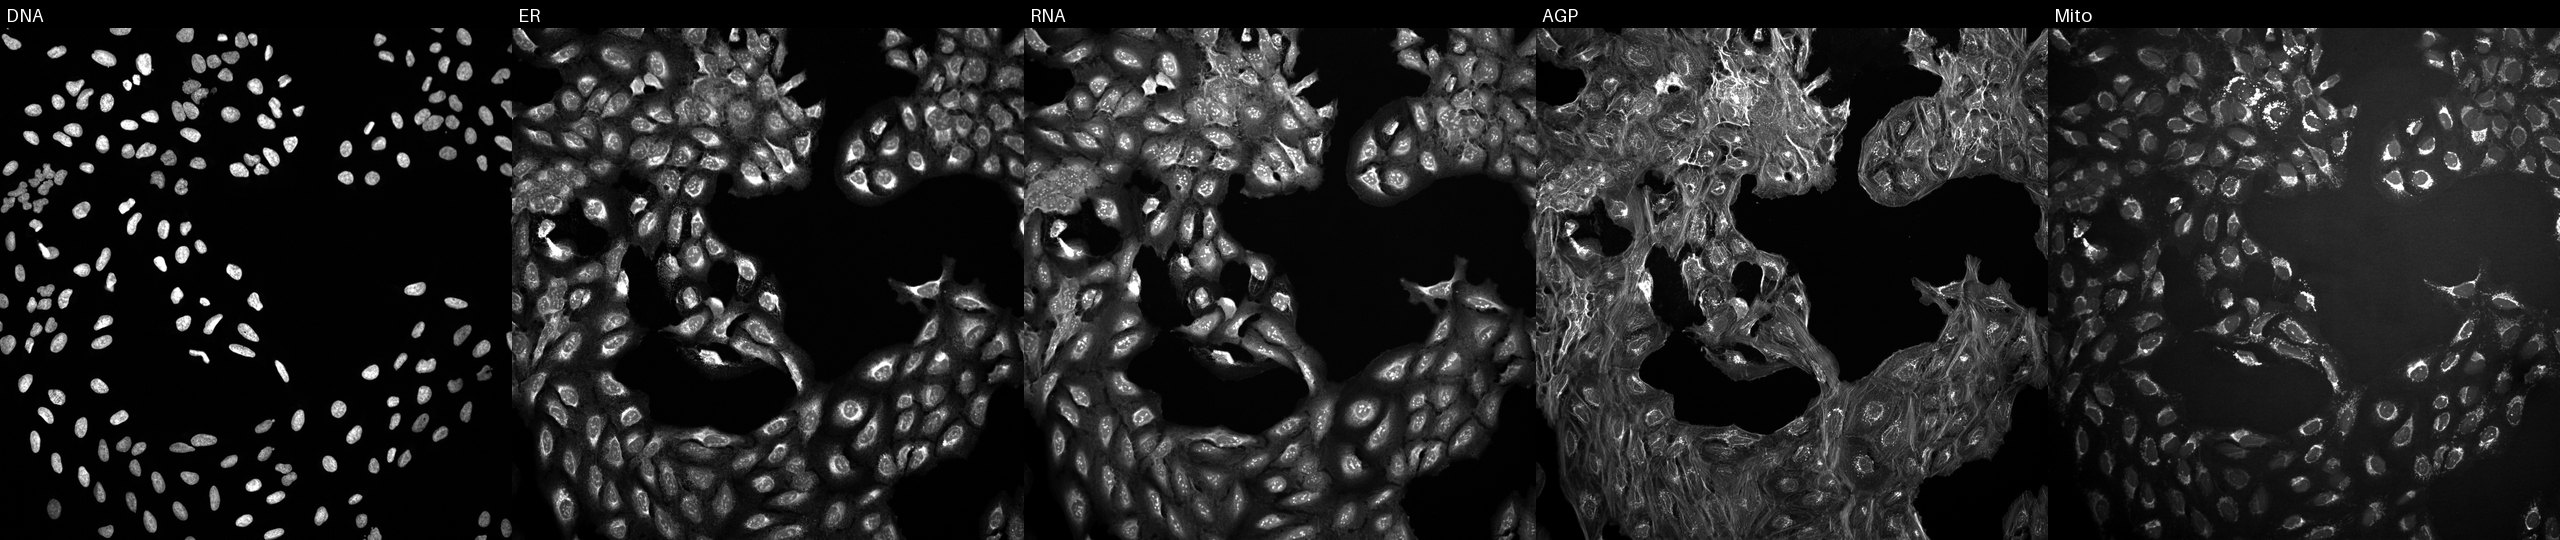
This image strip shows the five Cell Painting channels for a single field of U2OS cells in an empty control well (no perturbation) (JUMP id JCP2022_999999). From left to right: DNA (nuclei); ER (endoplasmic reticulum); RNA (nucleoli and cytoplasmic RNA); AGP (actin cytoskeleton, Golgi, and plasma membrane); Mito (mitochondria).